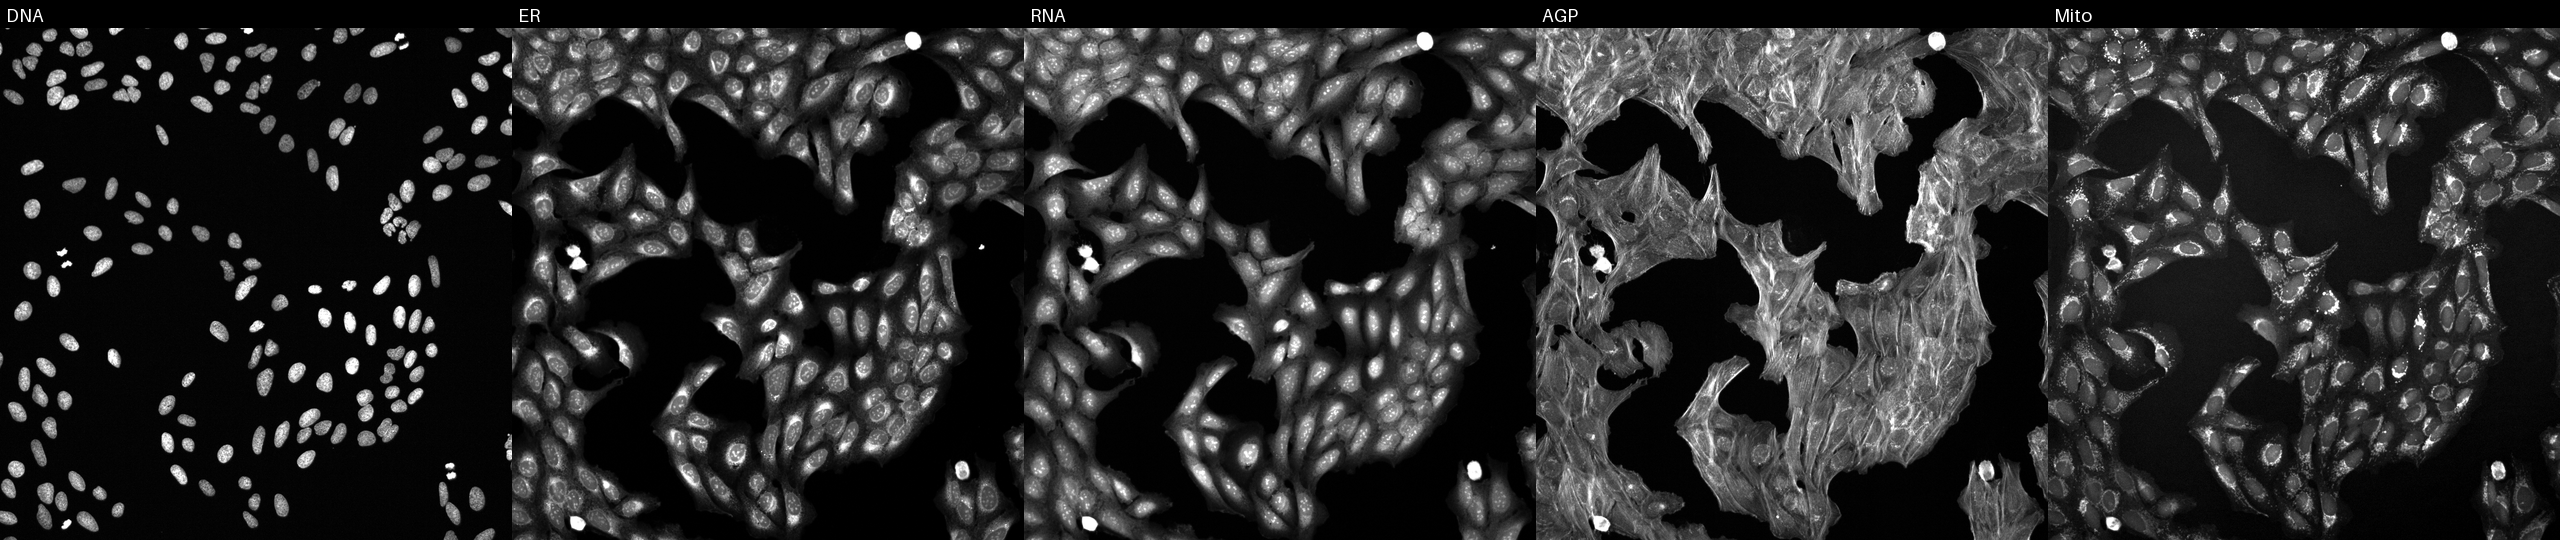
U2OS cells, Cell Painting assay, treated with a small-molecule compound (InChIKey MPMKUXMFZVOBPJ-UHFFFAOYSA-N). Panels show, left to right, DNA, ER, RNA, AGP, and Mito. Each panel is percentile-stretched 16-bit fluorescence. Source 6, plate 110000293082, well N12.